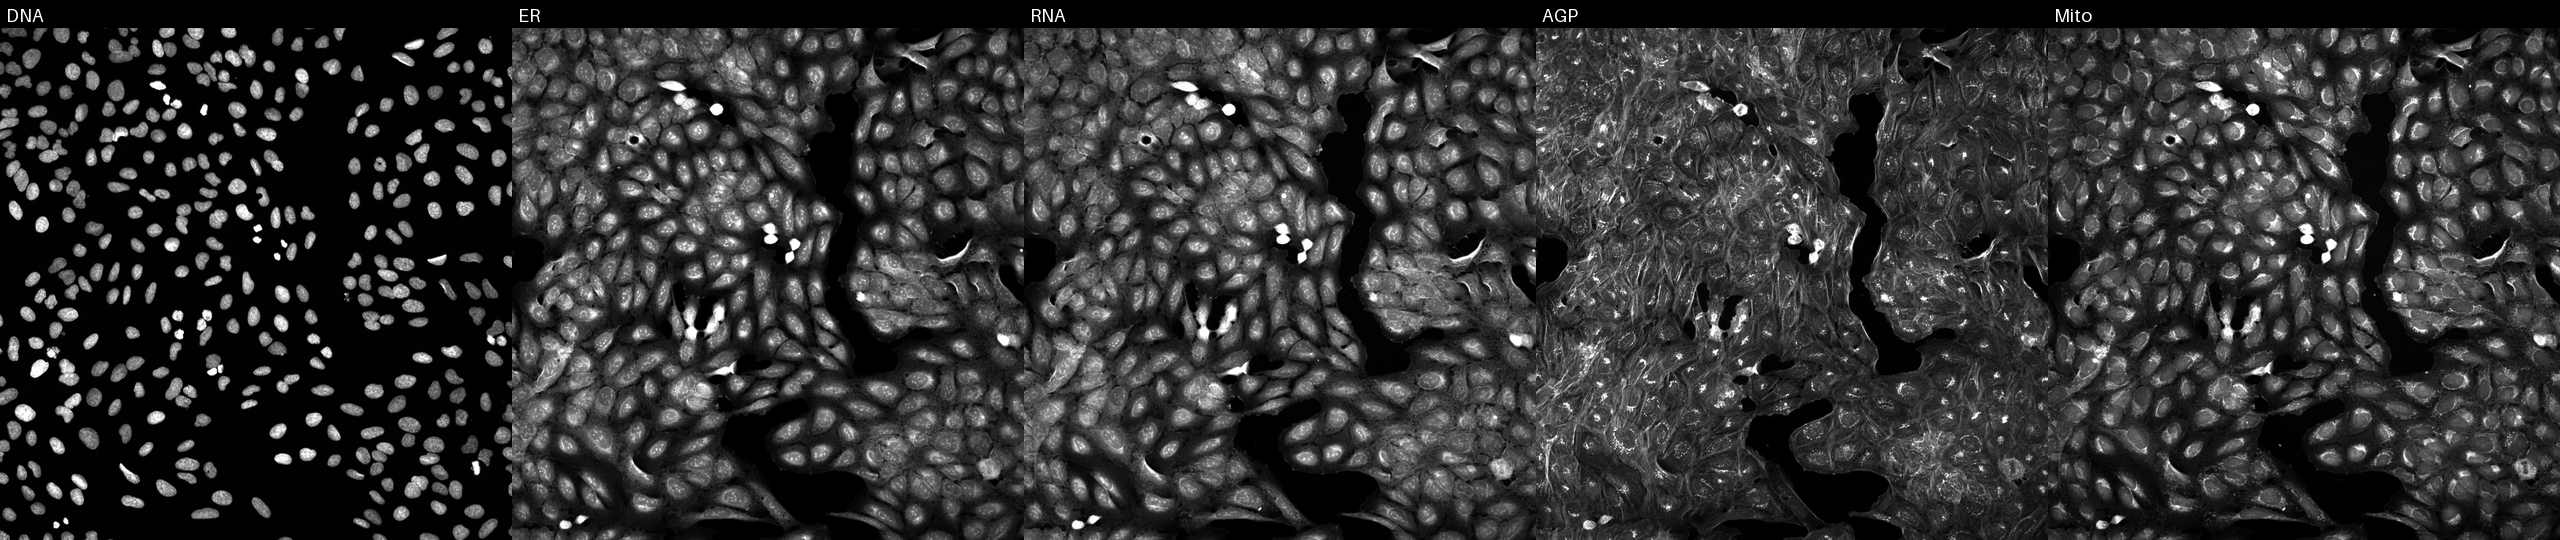
JUMP Cell Painting — COMPOUND plate. U2OS cells perturbed with a small-molecule compound [SMILES: O=C(CCN1CCC(c2cn[nH]c2)CC1)N1CCc2ccccc21] (JUMP id JCP2022_058859). Panels show, left to right, Hoechst 33342, concanavalin A, SYTO 14, phalloidin and WGA, MitoTracker. Source 5, plate APTJUM106, well J05.